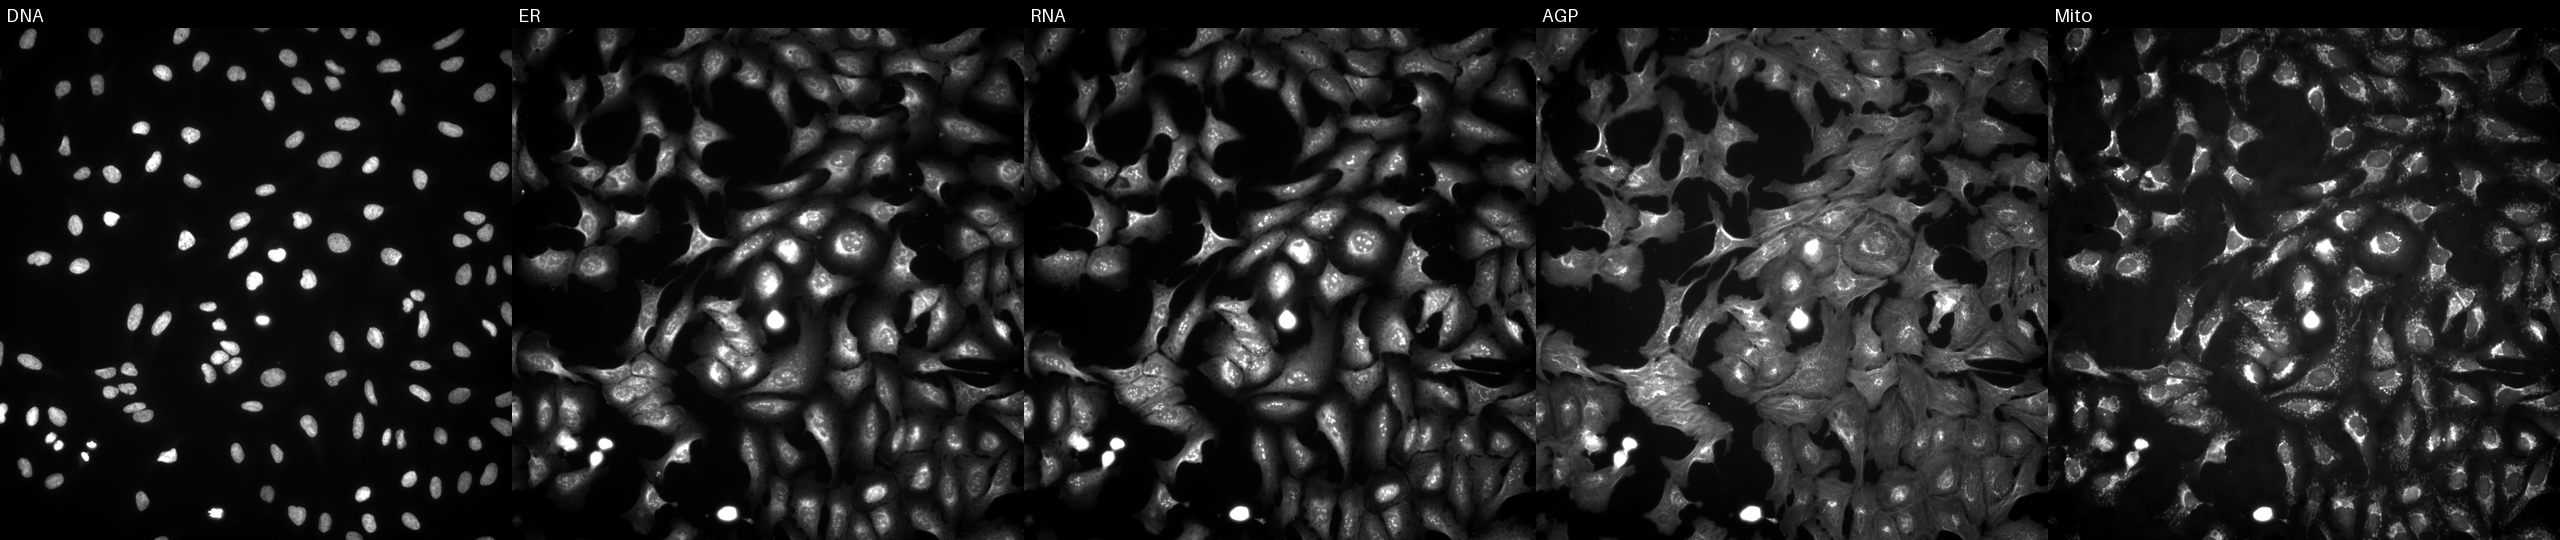
This image strip shows the five Cell Painting channels for a single field of U2OS cells overexpressing EGLN3 via ORF transduction (JUMP id JCP2022_904332). From left to right: DNA (nuclei); ER (endoplasmic reticulum); RNA (nucleoli and cytoplasmic RNA); AGP (actin cytoskeleton, Golgi, and plasma membrane); Mito (mitochondria). Source 4, plate BR00123509, well A12.